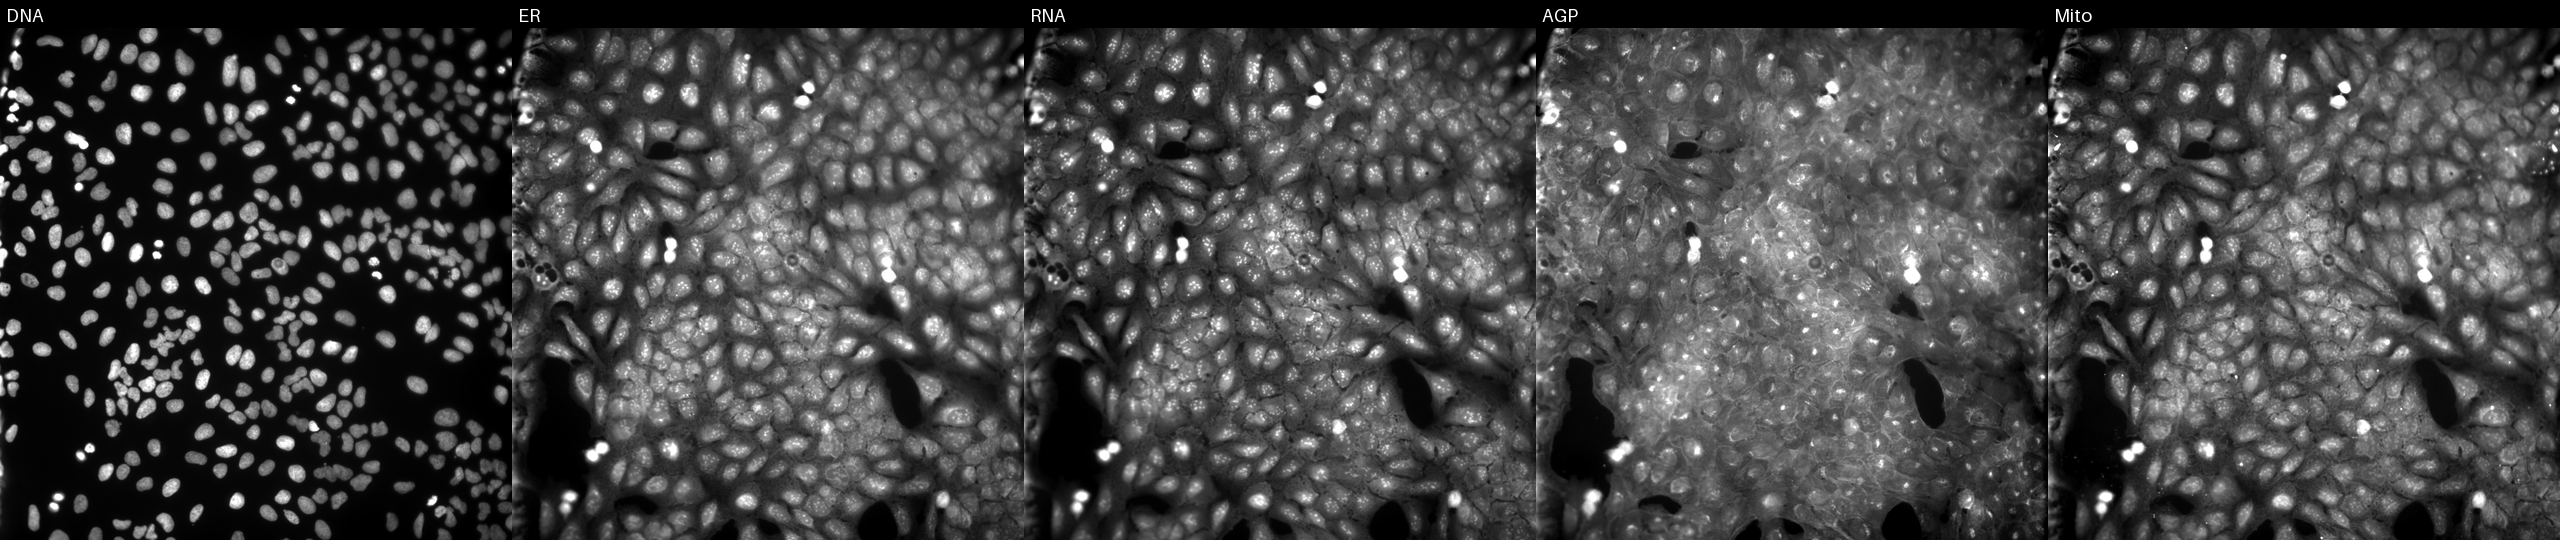
Panels show, left to right, Hoechst 33342, concanavalin A, SYTO 14, phalloidin and WGA, MitoTracker. U2OS osteosarcoma cells treated with a small-molecule compound [SMILES: Cc1c(C(=O)O)ccc2c1NC(c1ccc(F)cc1)C1CC=CC21] (JUMP id JCP2022_075176). Cell Painting assay, JUMP-CP dataset.